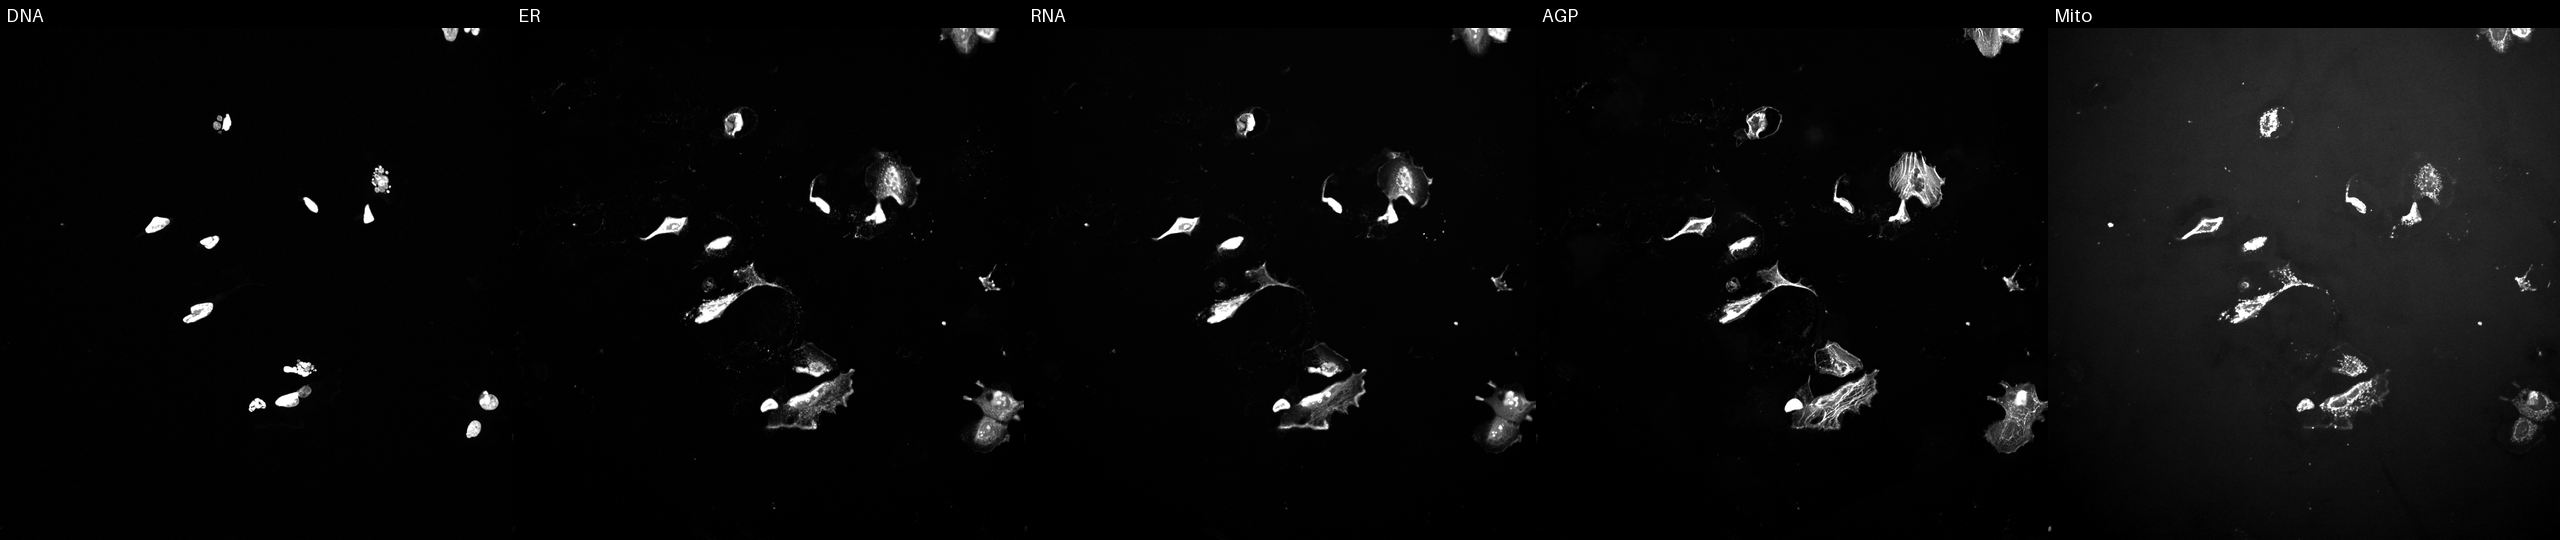
From left to right: Hoechst 33342, concanavalin A, SYTO 14, phalloidin and WGA, MitoTracker. U2OS osteosarcoma cells perturbed with a small-molecule compound (InChIKey RAOCRURYZCVHMG-UHFFFAOYSA-N). Cell Painting assay, JUMP-CP dataset. Source 10, plate Dest210726-160150, well F11.